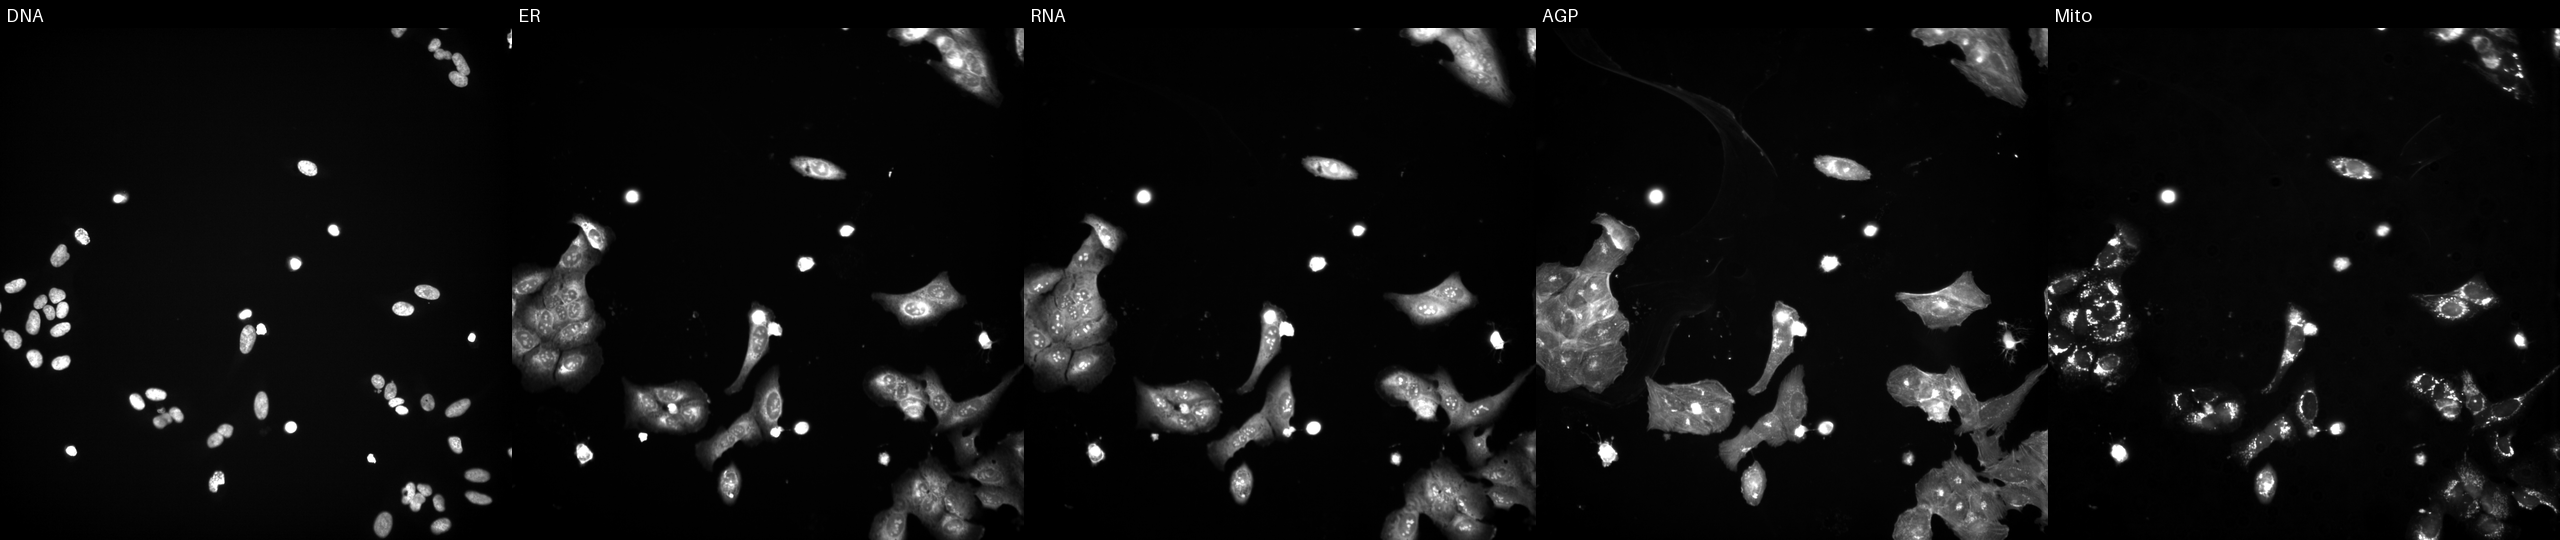
High-content fluorescence microscopy (Cell Painting). Cell line: U2OS. Perturbation: exposed to a small-molecule compound (InChIKey VSWDORGPIHIGNW-UHFFFAOYSA-N) (JUMP id JCP2022_096067). From left to right: DNA, ER, RNA, AGP, and Mito.